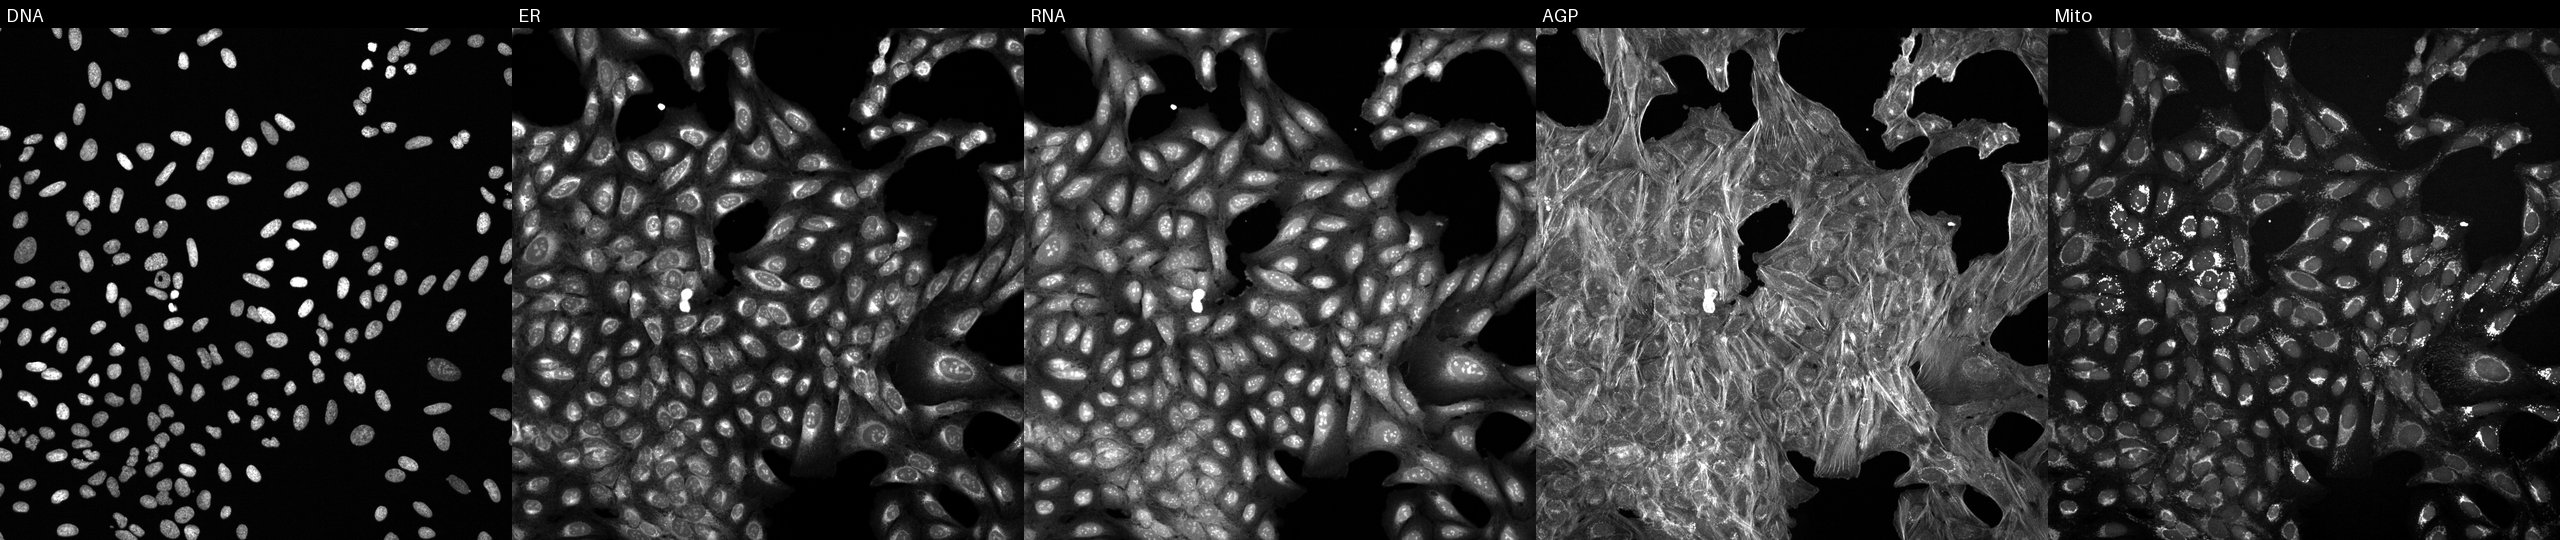
Five-channel Cell Painting image of U2OS cells exposed to a small-molecule compound (InChIKey UOYGXUASYFSPPH-UHFFFAOYSA-N). Panels show, left to right, DNA (nuclei); ER (endoplasmic reticulum); RNA (nucleoli and cytoplasmic RNA); AGP (actin cytoskeleton, Golgi, and plasma membrane); Mito (mitochondria).